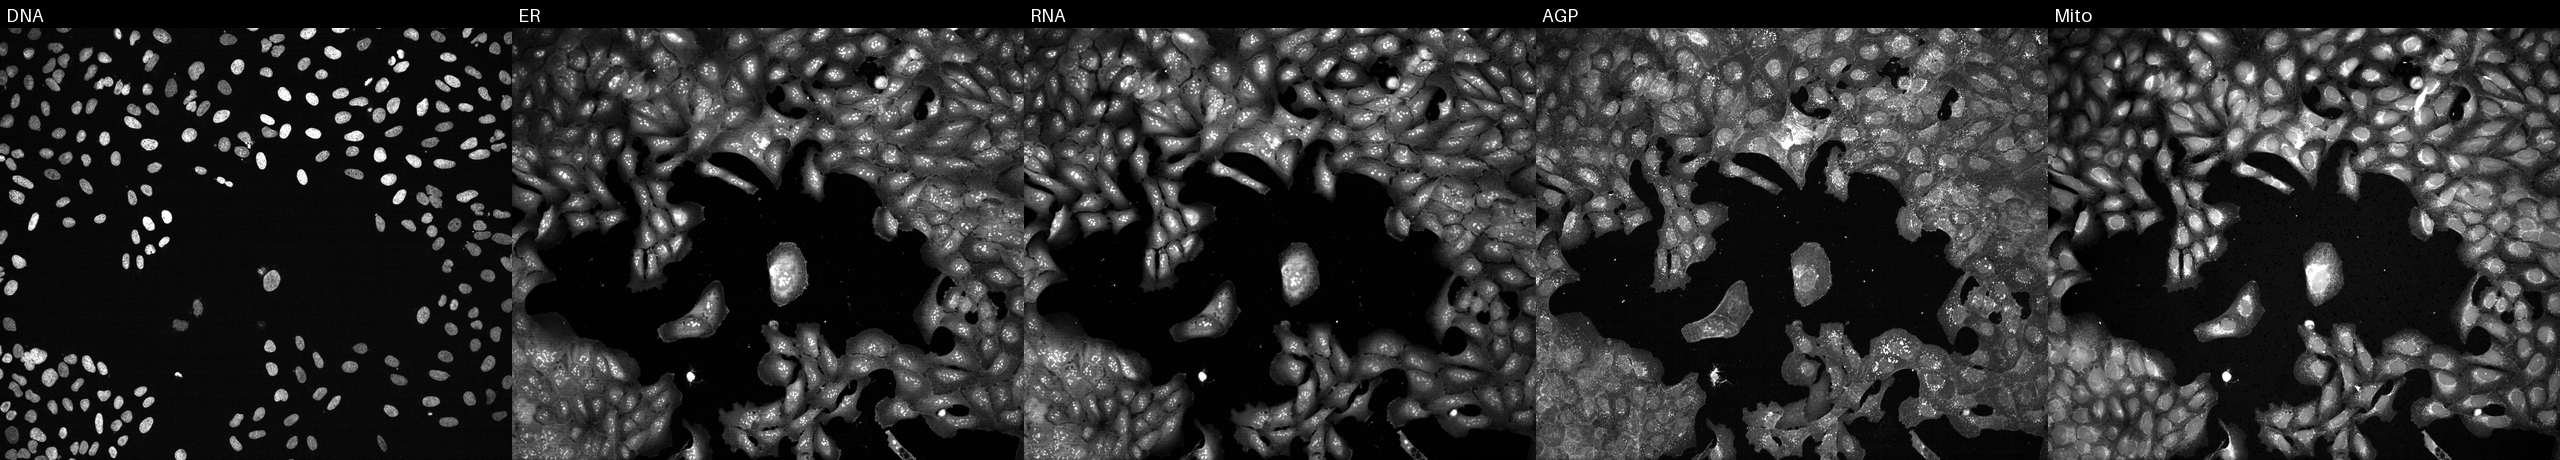
U2OS cells, Cell Painting assay, with CD163 knocked out by CRISPR (JUMP id JCP2022_801146). Panels show, left to right, Hoechst 33342, concanavalin A, SYTO 14, phalloidin and WGA, MitoTracker. Each panel is percentile-stretched 16-bit fluorescence. Source 13, plate CP-CC9-R1-02, well P19.